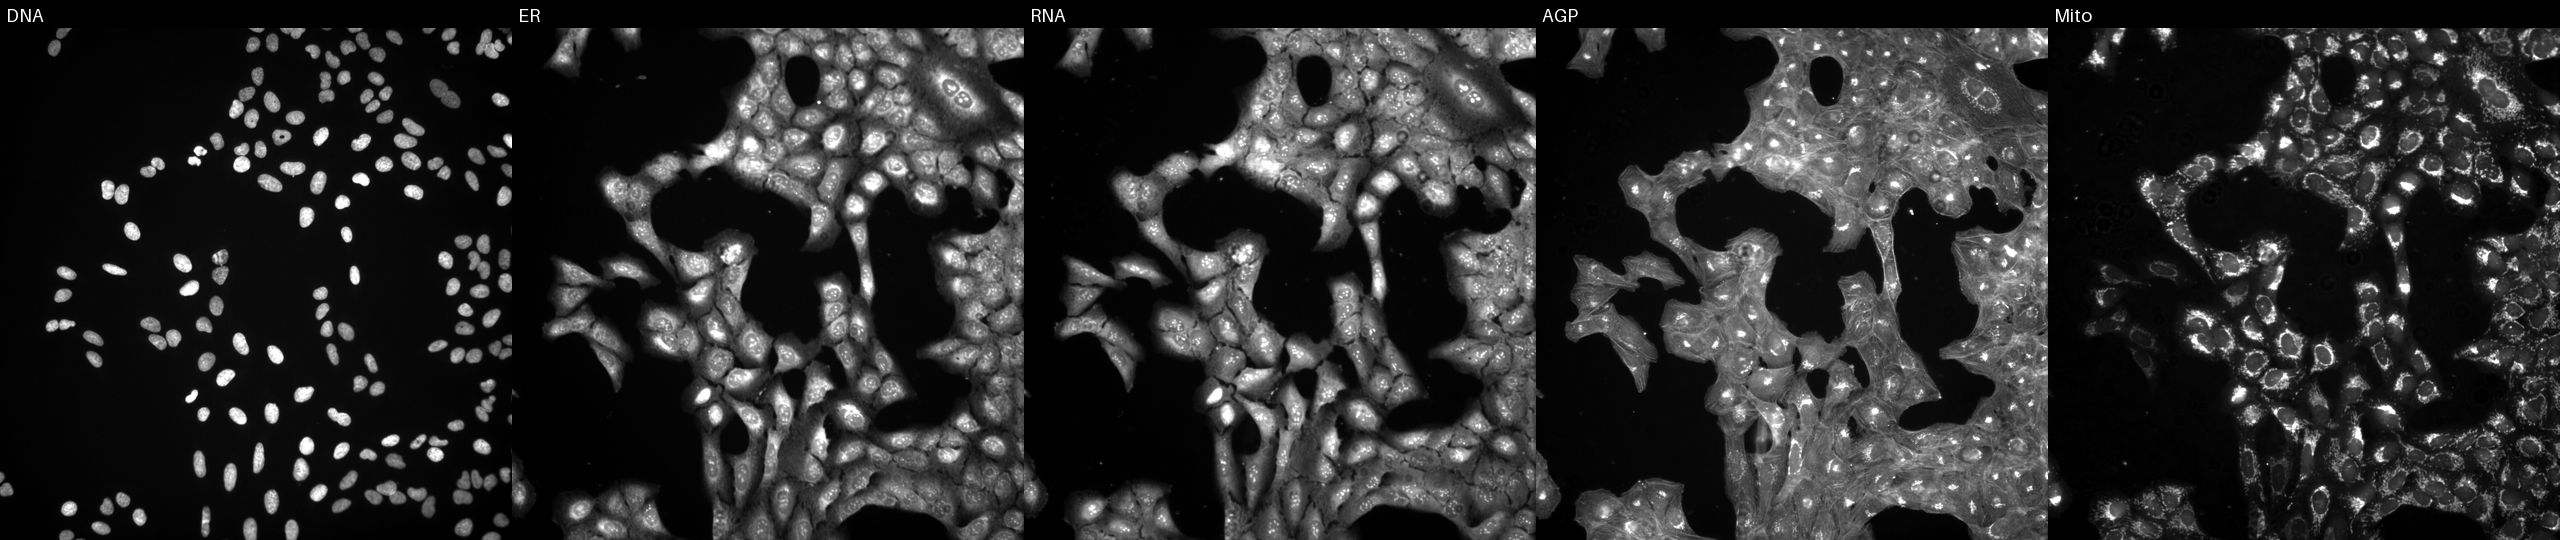
High-content fluorescence microscopy (Cell Painting). Cell line: U2OS. Perturbation: treated with a small-molecule compound (InChIKey BNTMVYHIVDPQDB-UHFFFAOYSA-N). Panels show, left to right, DNA, ER, RNA, AGP, and Mito.